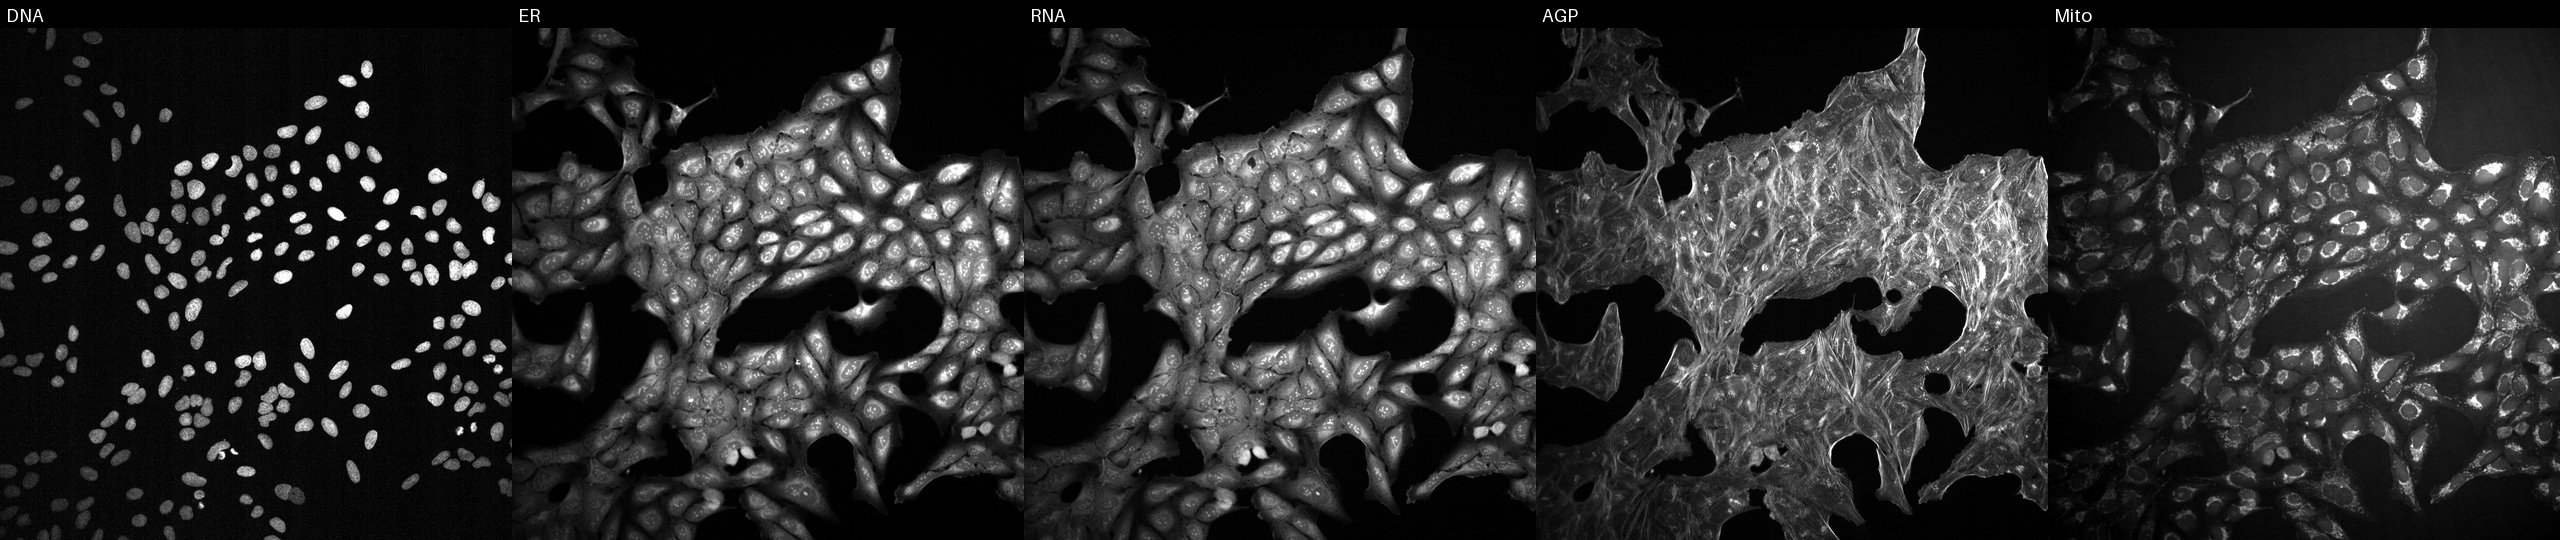
Five-channel Cell Painting image of U2OS cells treated with a small-molecule compound [SMILES: NS(=O)(=O)c1ccc(C(=O)O)cc1]. Channels (left→right): DNA, ER, RNA, AGP, and Mito. Source 2, plate 1053599503, well K03.